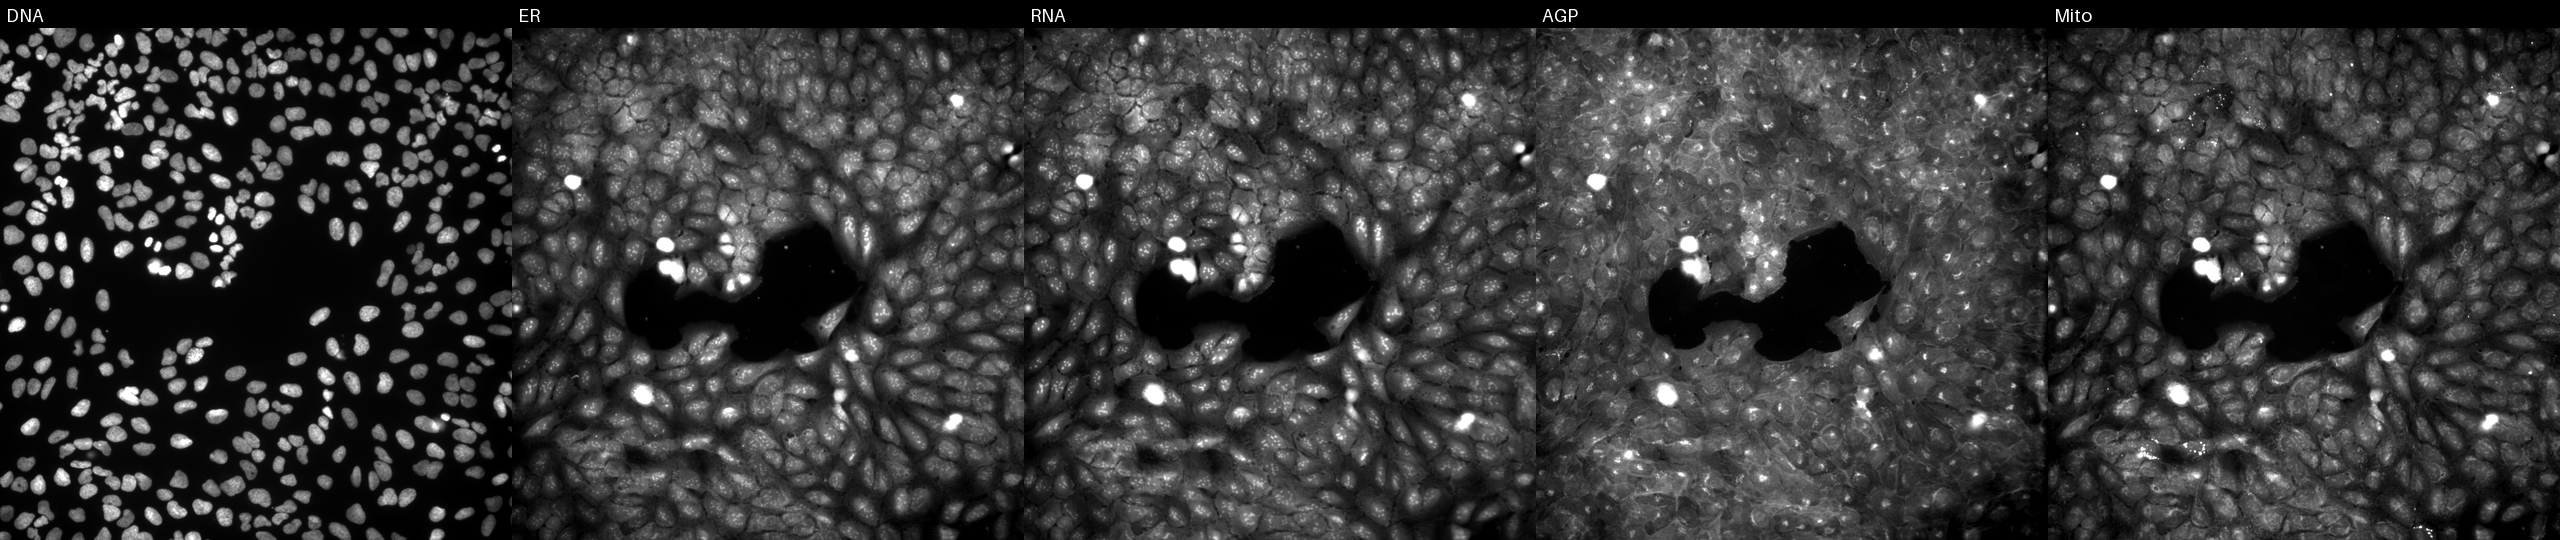
High-content fluorescence microscopy (Cell Painting). Cell line: U2OS. Perturbation: treated with a small-molecule compound. Channels (left→right): DNA, ER, RNA, AGP, and Mito.